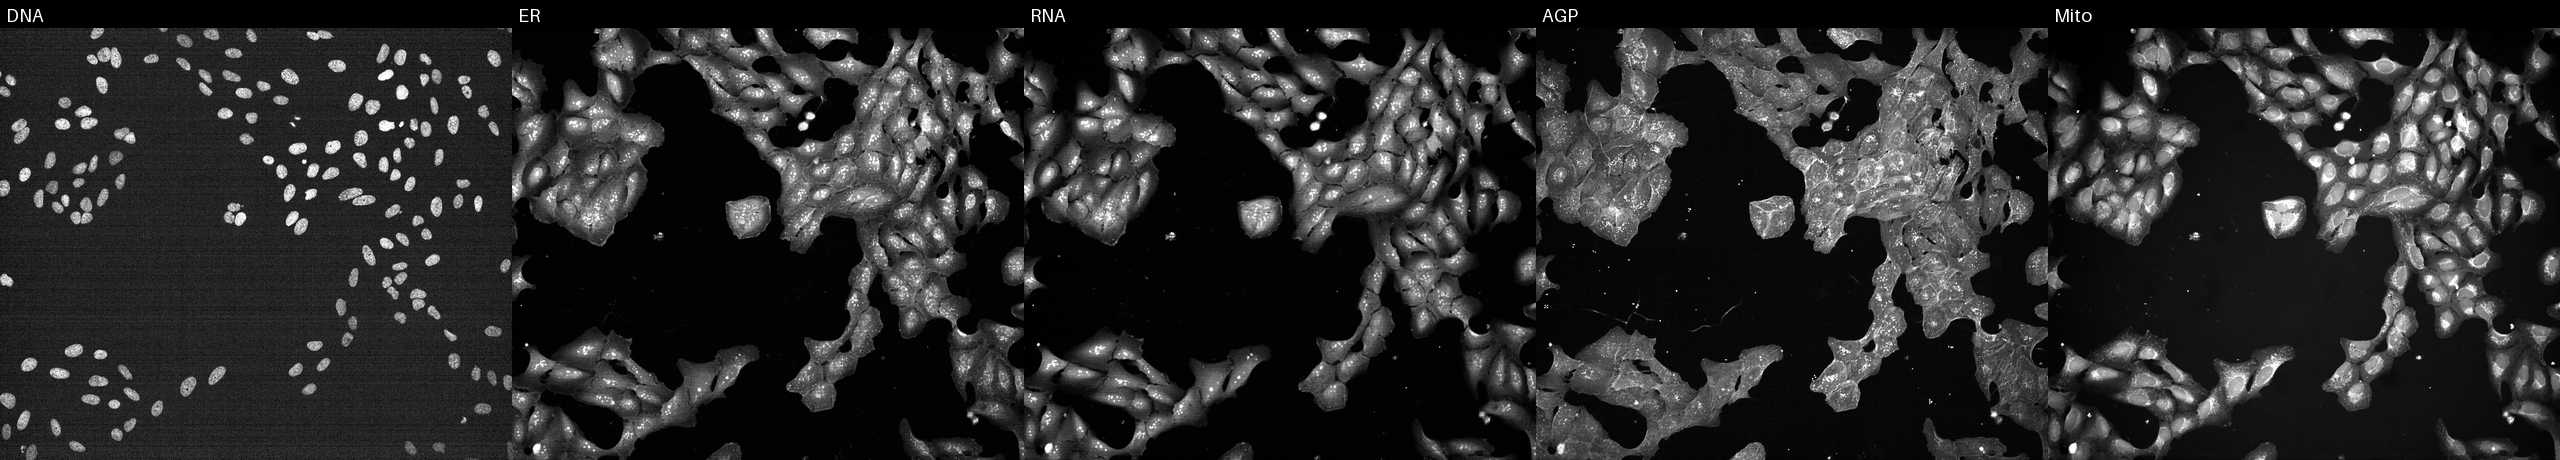
Channels (left→right): DNA, ER, RNA, AGP, and Mito. U2OS osteosarcoma cells perturbed with a small-molecule compound (InChIKey OQQVFCKUDYMWGV-UHFFFAOYSA-N) (JUMP id JCP2022_065525). Cell Painting assay, JUMP-CP dataset. Source 7, plate CP1-SC1-25, well M14.